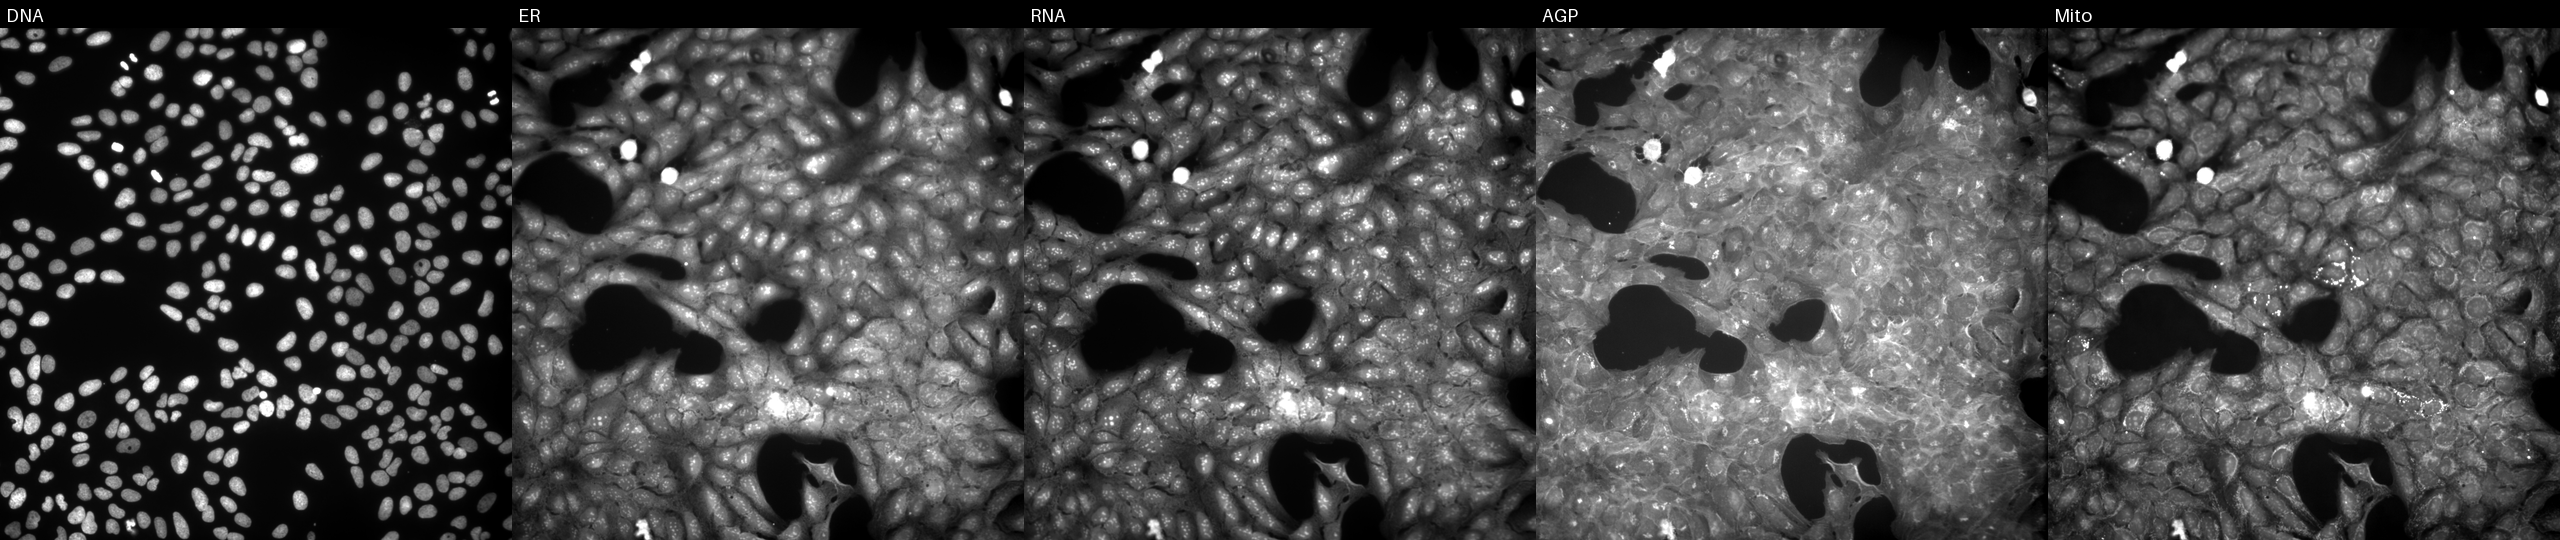
JUMP Cell Painting — COMPOUND plate. U2OS cells treated with a small-molecule compound. Panels show, left to right, DNA (nuclei); ER (endoplasmic reticulum); RNA (nucleoli and cytoplasmic RNA); AGP (actin cytoskeleton, Golgi, and plasma membrane); Mito (mitochondria).